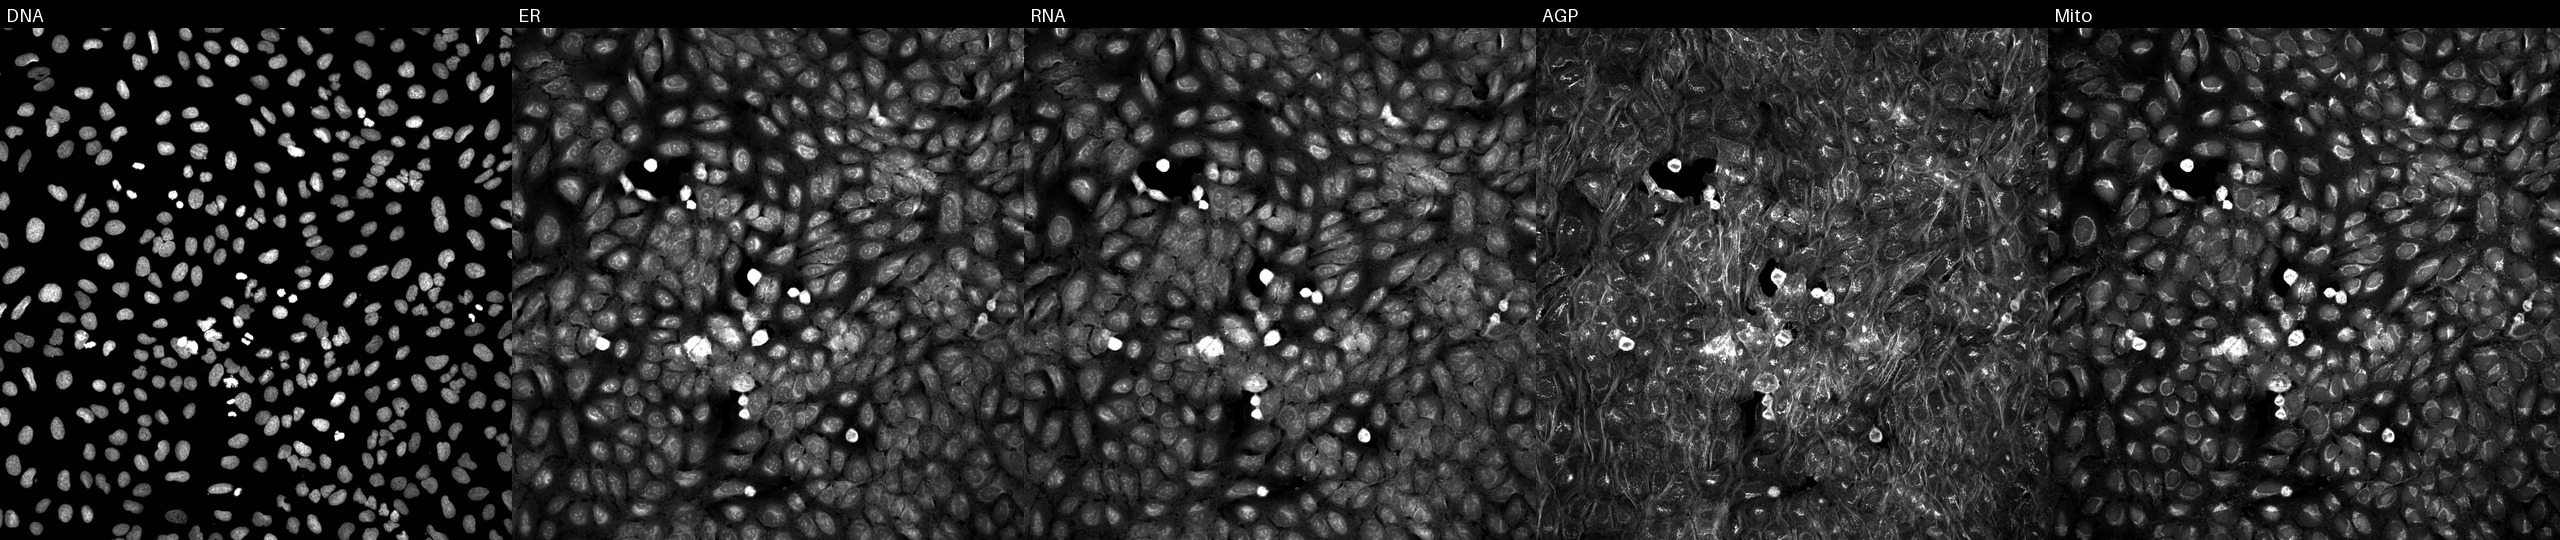
Channels (left→right): DNA (nuclei); ER (endoplasmic reticulum); RNA (nucleoli and cytoplasmic RNA); AGP (actin cytoskeleton, Golgi, and plasma membrane); Mito (mitochondria). U2OS osteosarcoma cells exposed to DMSO alone as a negative control (JUMP id JCP2022_033924). Cell Painting assay, JUMP-CP dataset.